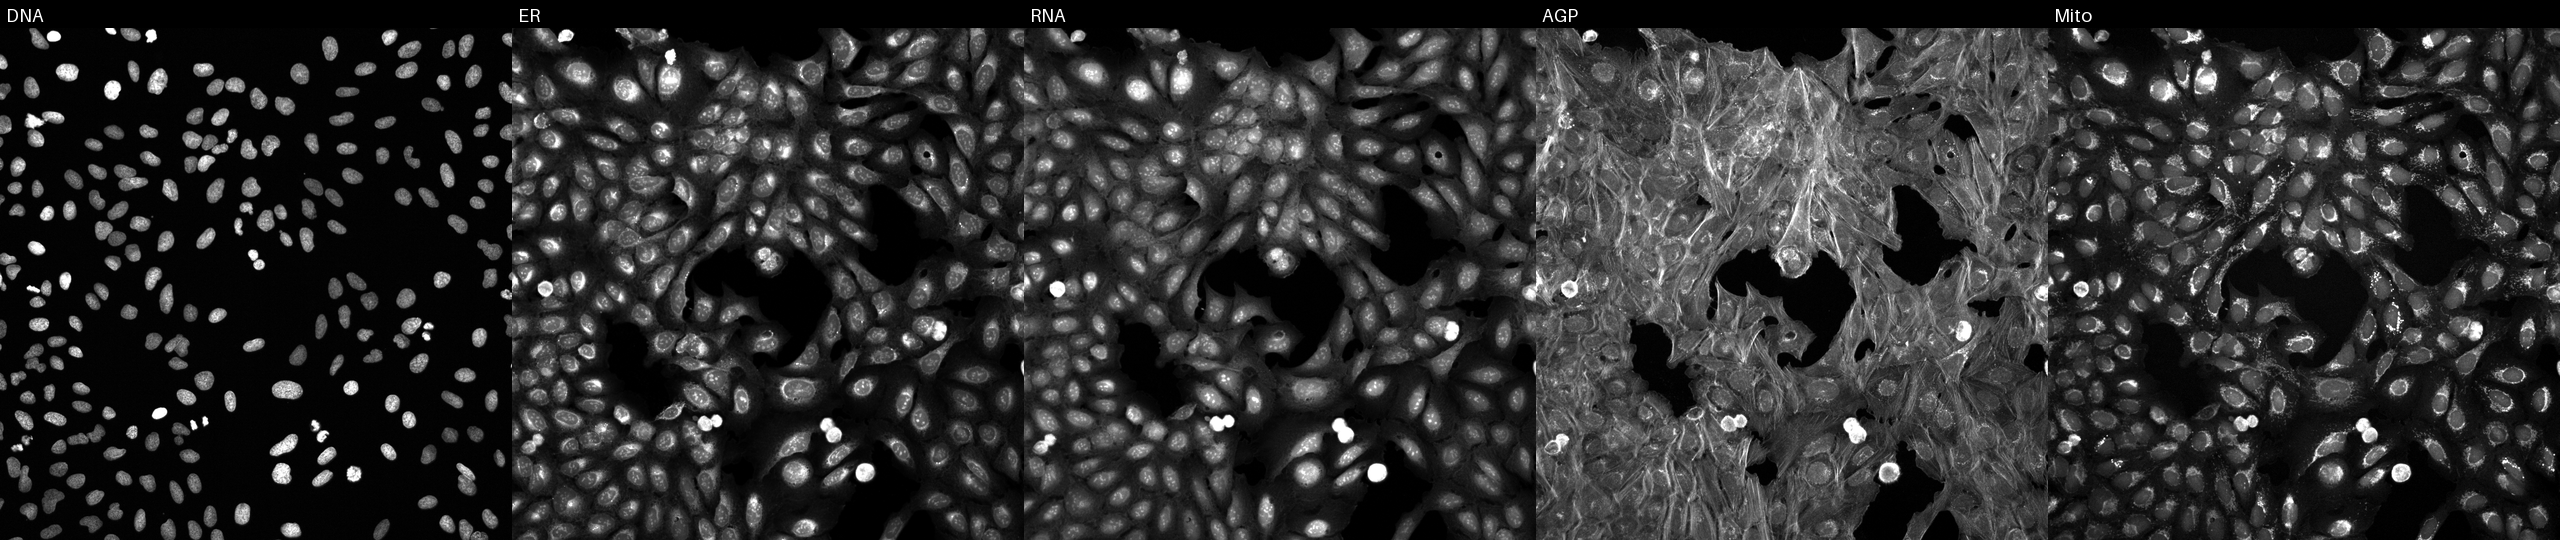
High-content fluorescence microscopy (Cell Painting). Cell line: U2OS. Perturbation: perturbed with a small-molecule compound (InChIKey UCAGLBKTLXCODC-UHFFFAOYSA-N) (JUMP id JCP2022_088224). Panels show, left to right, Hoechst 33342, concanavalin A, SYTO 14, phalloidin and WGA, MitoTracker. Source 6, plate 110000294901, well K03.